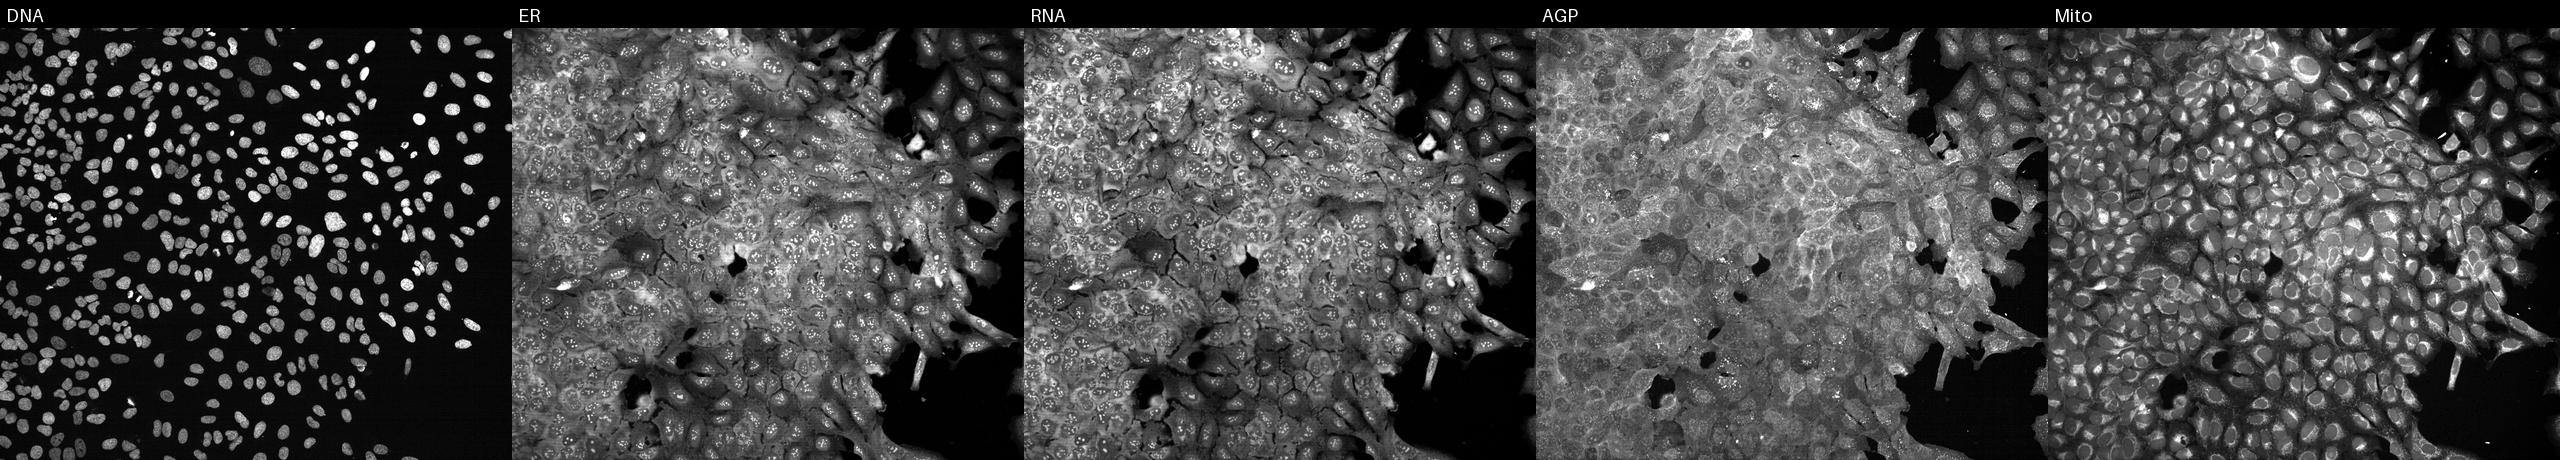
Five-channel Cell Painting image of U2OS cells following CRISPR knockout of KITLG (JUMP id JCP2022_803696). From left to right: DNA, ER, RNA, AGP, and Mito.